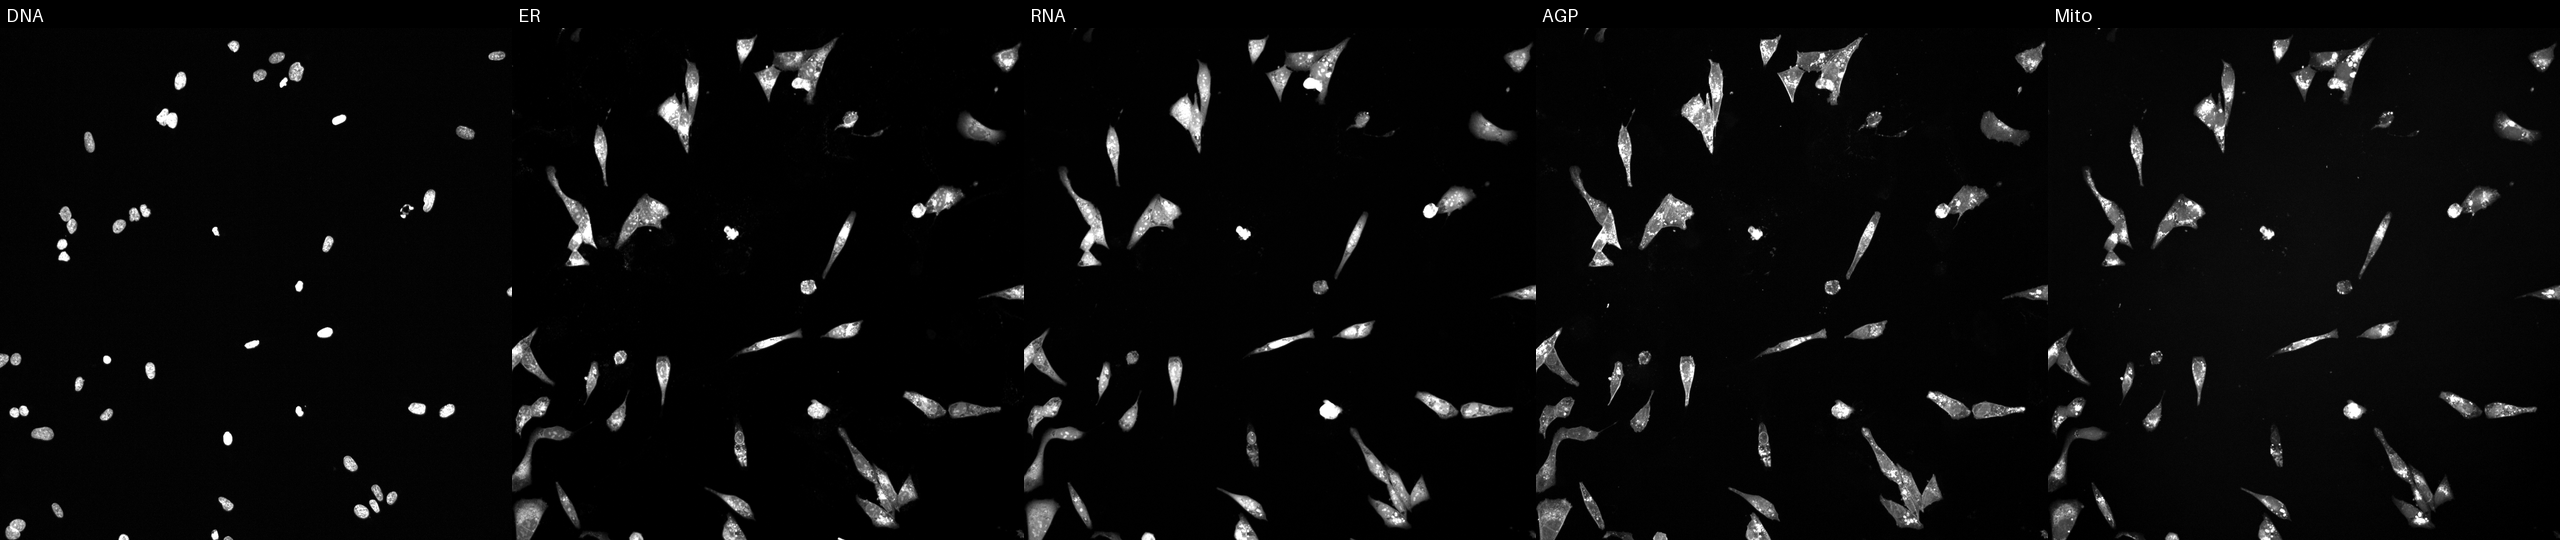
High-content fluorescence microscopy (Cell Painting). Cell line: U2OS. Perturbation: perturbed with a small-molecule compound (InChIKey VERWOWGGCGHDQE-UHFFFAOYSA-N) (JUMP id JCP2022_093480). The five panels, left to right, show DNA, ER, RNA, AGP, and Mito. Source 6, plate 110000294901, well J19.